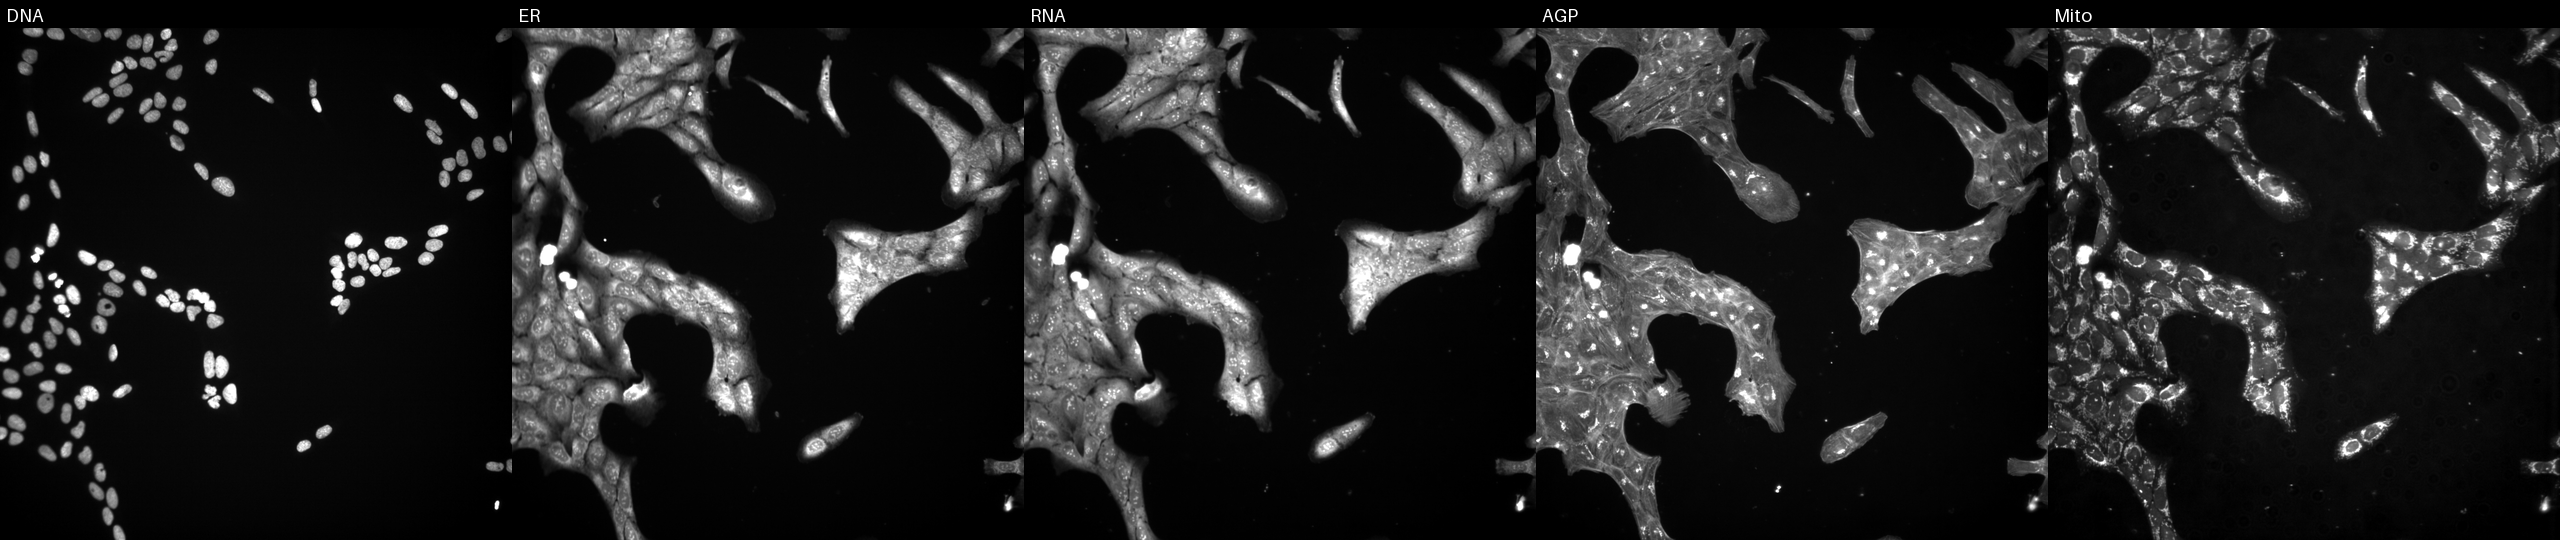
High-content fluorescence microscopy (Cell Painting). Cell line: U2OS. Perturbation: perturbed with a small-molecule compound (InChIKey FNHKPVJBJVTLMP-UHFFFAOYSA-N). Channels (left→right): DNA, ER, RNA, AGP, and Mito.